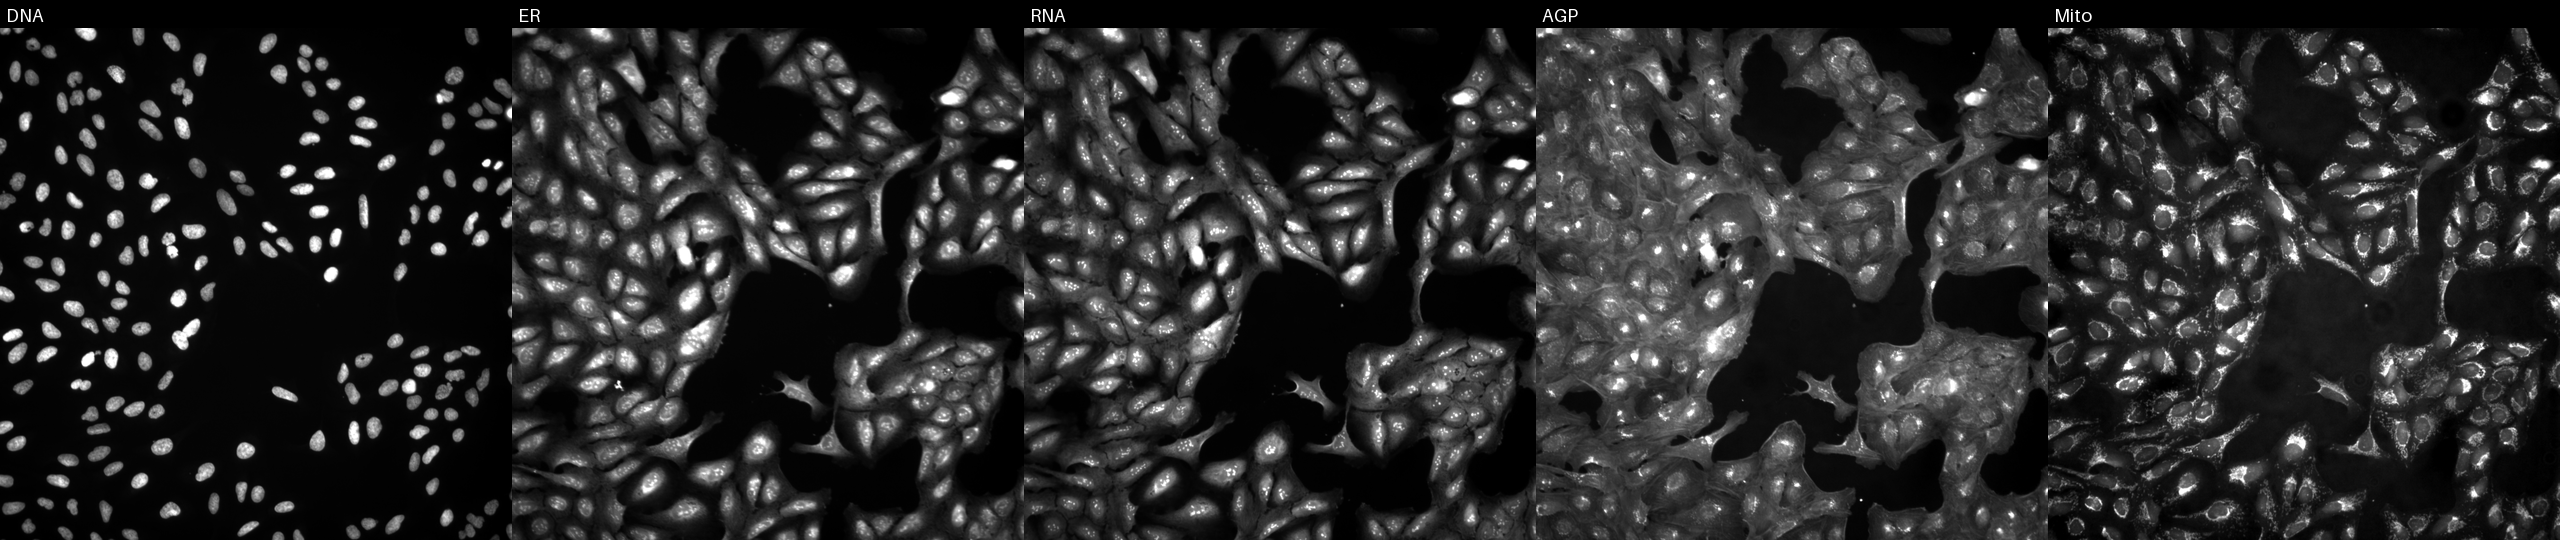
Five-channel Cell Painting image of U2OS cells in an empty control well (no perturbation) (JUMP id JCP2022_999999). Channels (left→right): DNA, ER, RNA, AGP, and Mito.